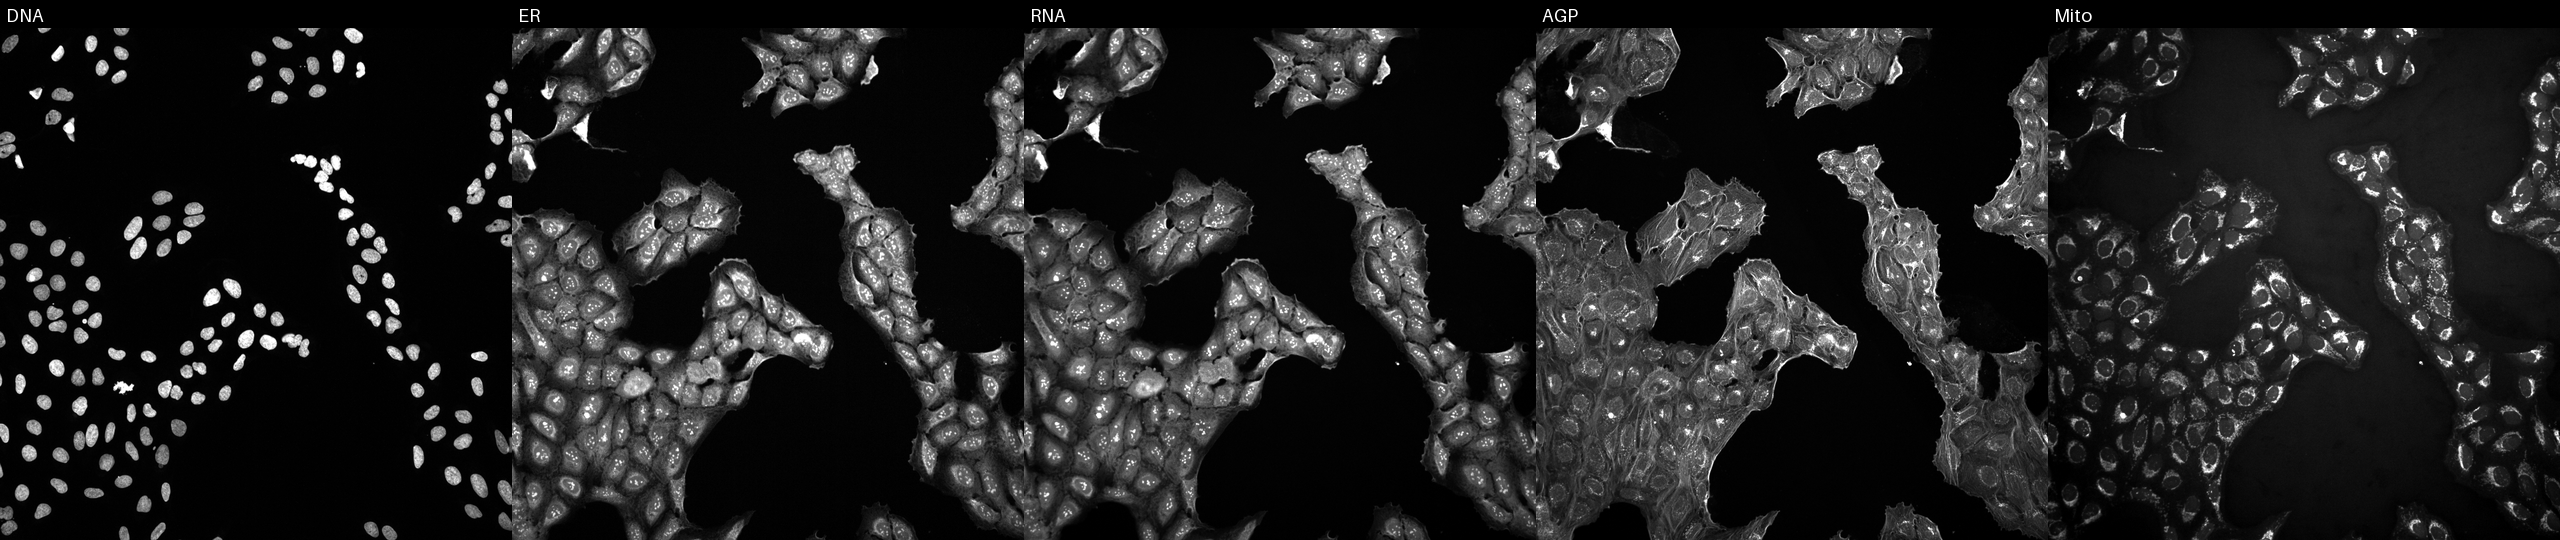
Five-channel Cell Painting image of U2OS cells in an empty control well (no perturbation) (JUMP id JCP2022_999999). Panels show, left to right, DNA (nuclei); ER (endoplasmic reticulum); RNA (nucleoli and cytoplasmic RNA); AGP (actin cytoskeleton, Golgi, and plasma membrane); Mito (mitochondria).